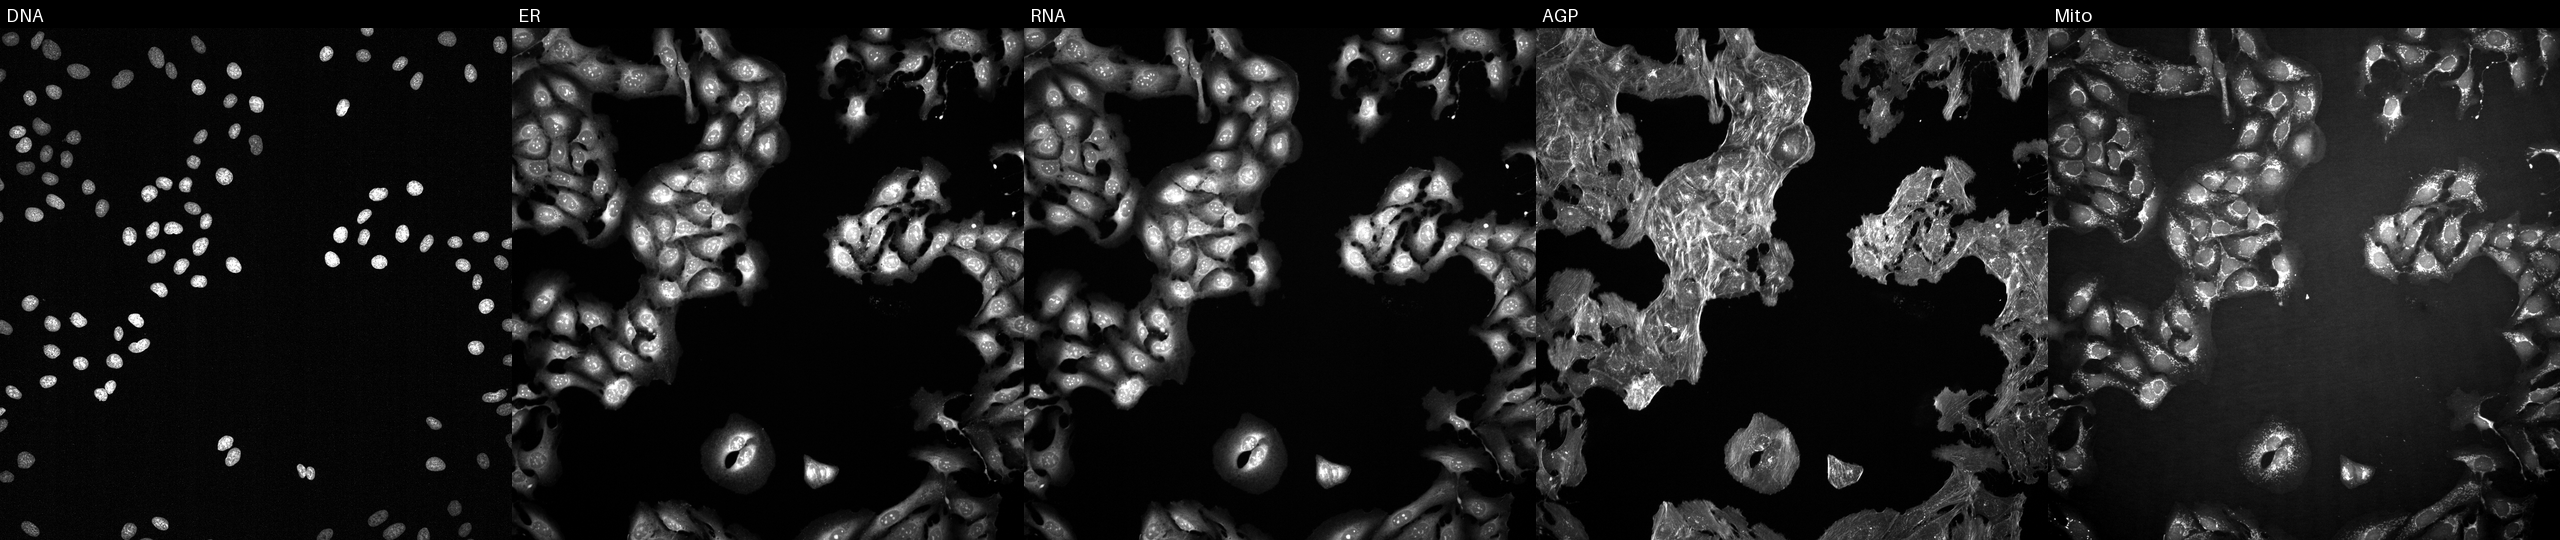
High-content fluorescence microscopy (Cell Painting). Cell line: U2OS. Perturbation: treated with FK-866 (positive-control compound) (JUMP id JCP2022_046054). Channels (left→right): DNA (nuclei); ER (endoplasmic reticulum); RNA (nucleoli and cytoplasmic RNA); AGP (actin cytoskeleton, Golgi, and plasma membrane); Mito (mitochondria).